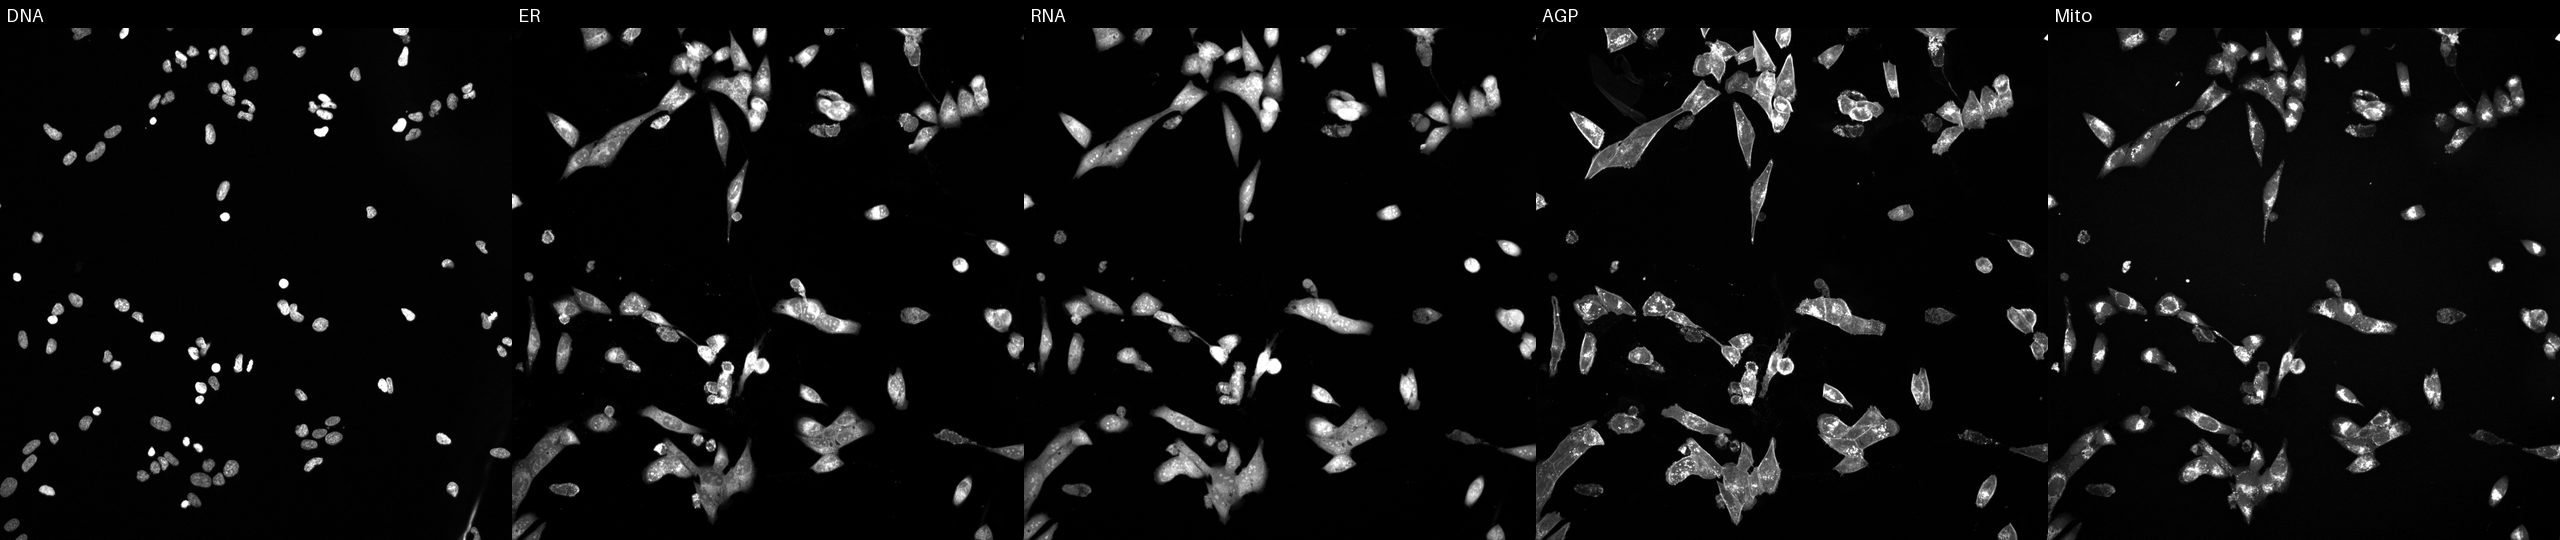
Five-channel Cell Painting image of U2OS cells exposed to a small-molecule compound (InChIKey KJNNWYBAOPXVJY-UHFFFAOYSA-N). Channels (left→right): DNA, ER, RNA, AGP, and Mito.